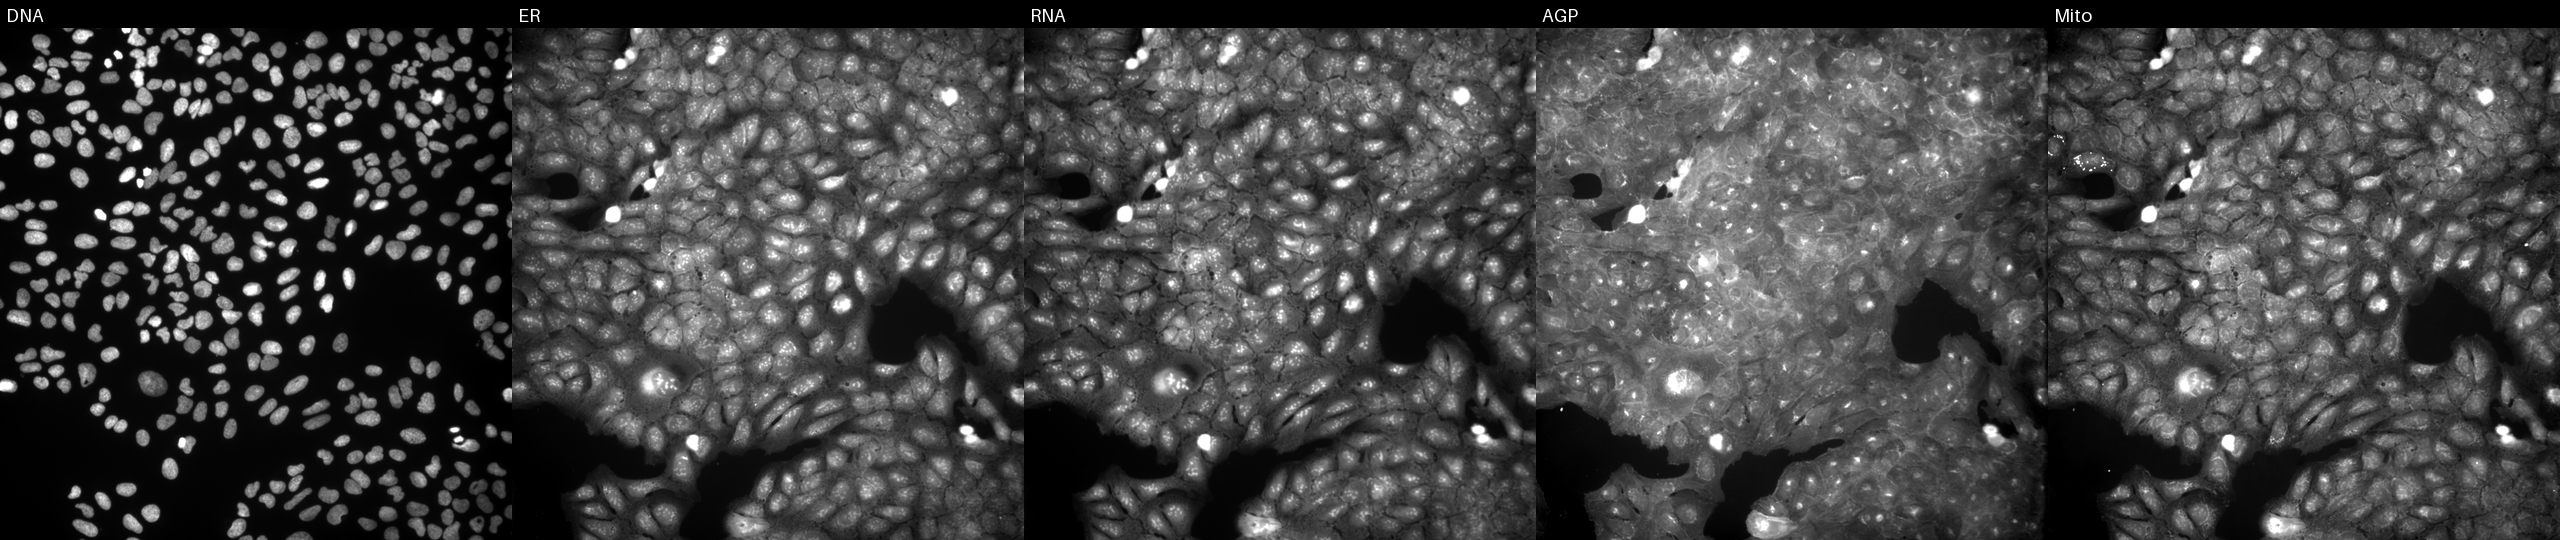
U2OS cells, Cell Painting assay, exposed to a small-molecule compound (InChIKey XTRHTVZAXYPHKZ-UHFFFAOYSA-N). Panels show, left to right, DNA, ER, RNA, AGP, and Mito. Each panel is percentile-stretched 16-bit fluorescence.